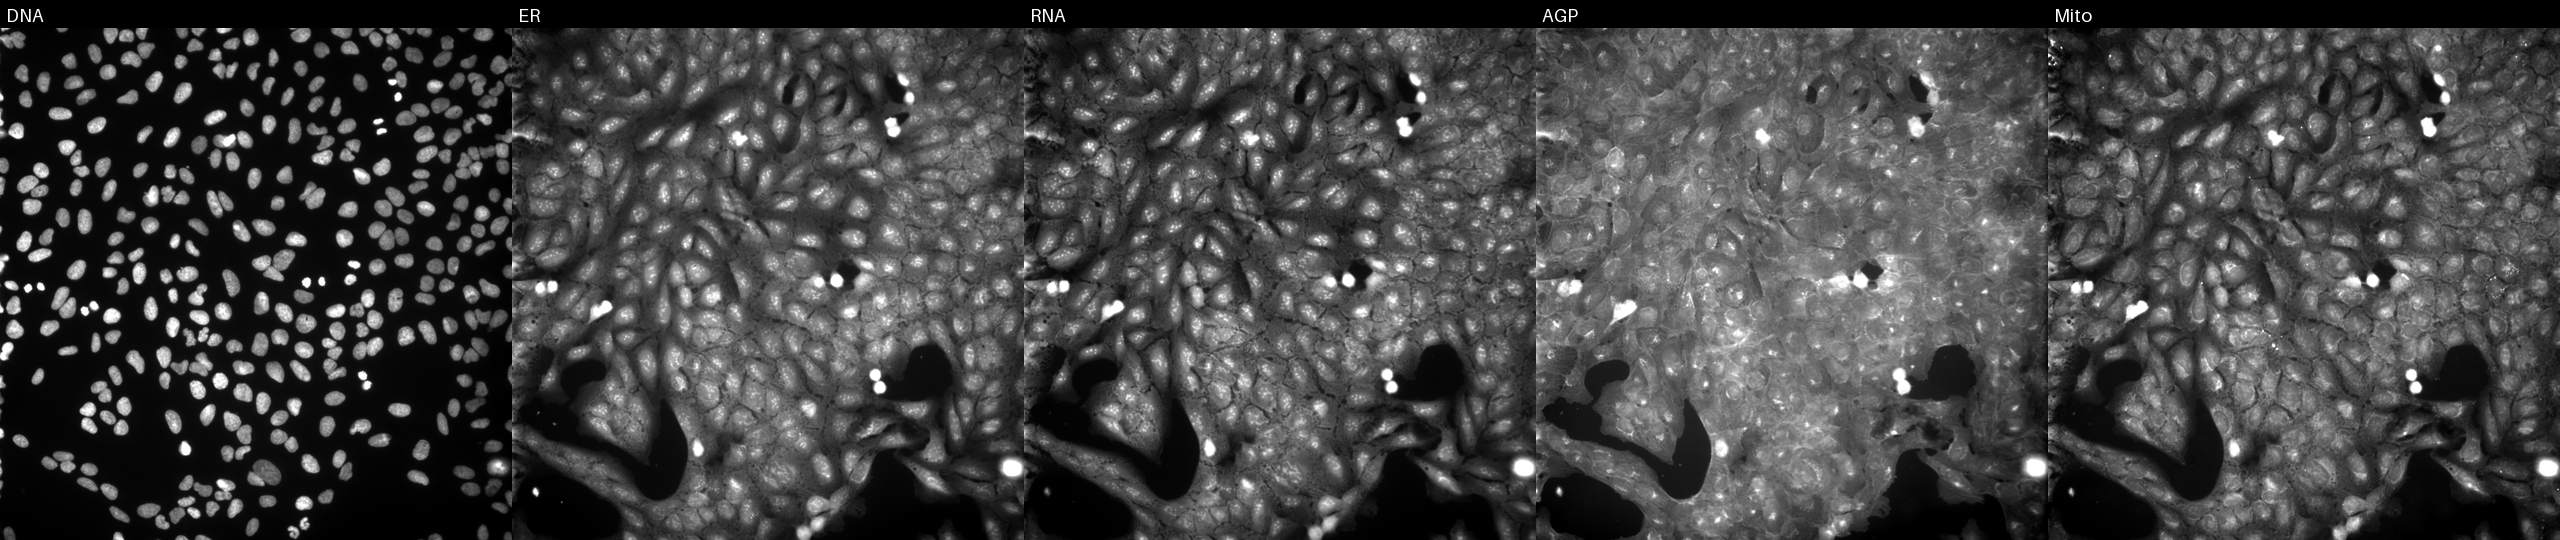
JUMP Cell Painting — COMPOUND plate. U2OS cells exposed to a small-molecule compound (InChIKey LYUZYPKZQDYMEE-UHFFFAOYSA-N) [SMILES: CC=C(C)C(=O)OC1c2c(ccc3ccc(=O)oc23)OC(C)(C)C1OC(C)=O] (JUMP id JCP2022_052581). The five panels, left to right, show Hoechst 33342, concanavalin A, SYTO 14, phalloidin and WGA, MitoTracker.